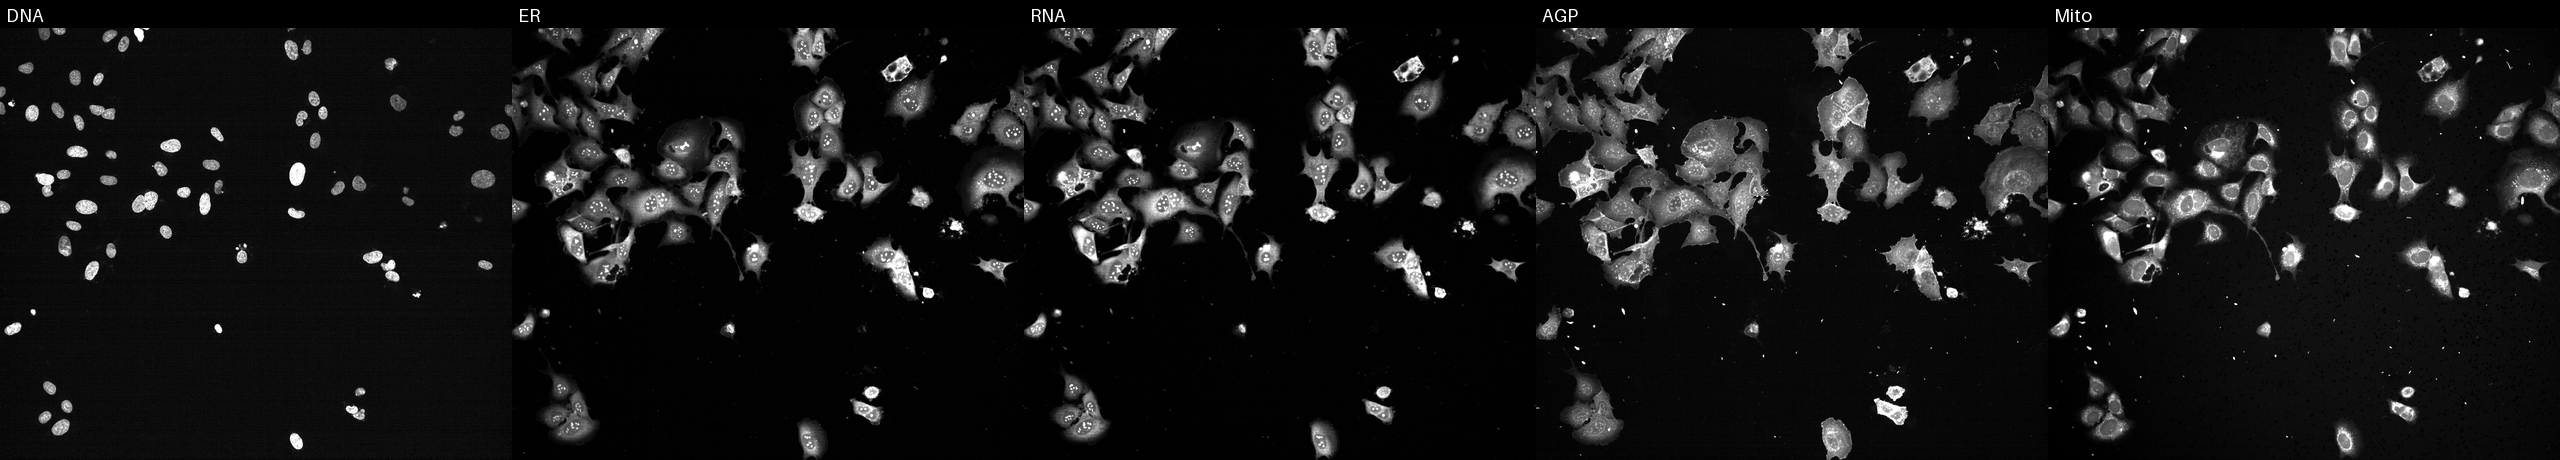
The five panels, left to right, show DNA, ER, RNA, AGP, and Mito. U2OS osteosarcoma cells following CRISPR knockout of PSMD7. Cell Painting assay, JUMP-CP dataset.